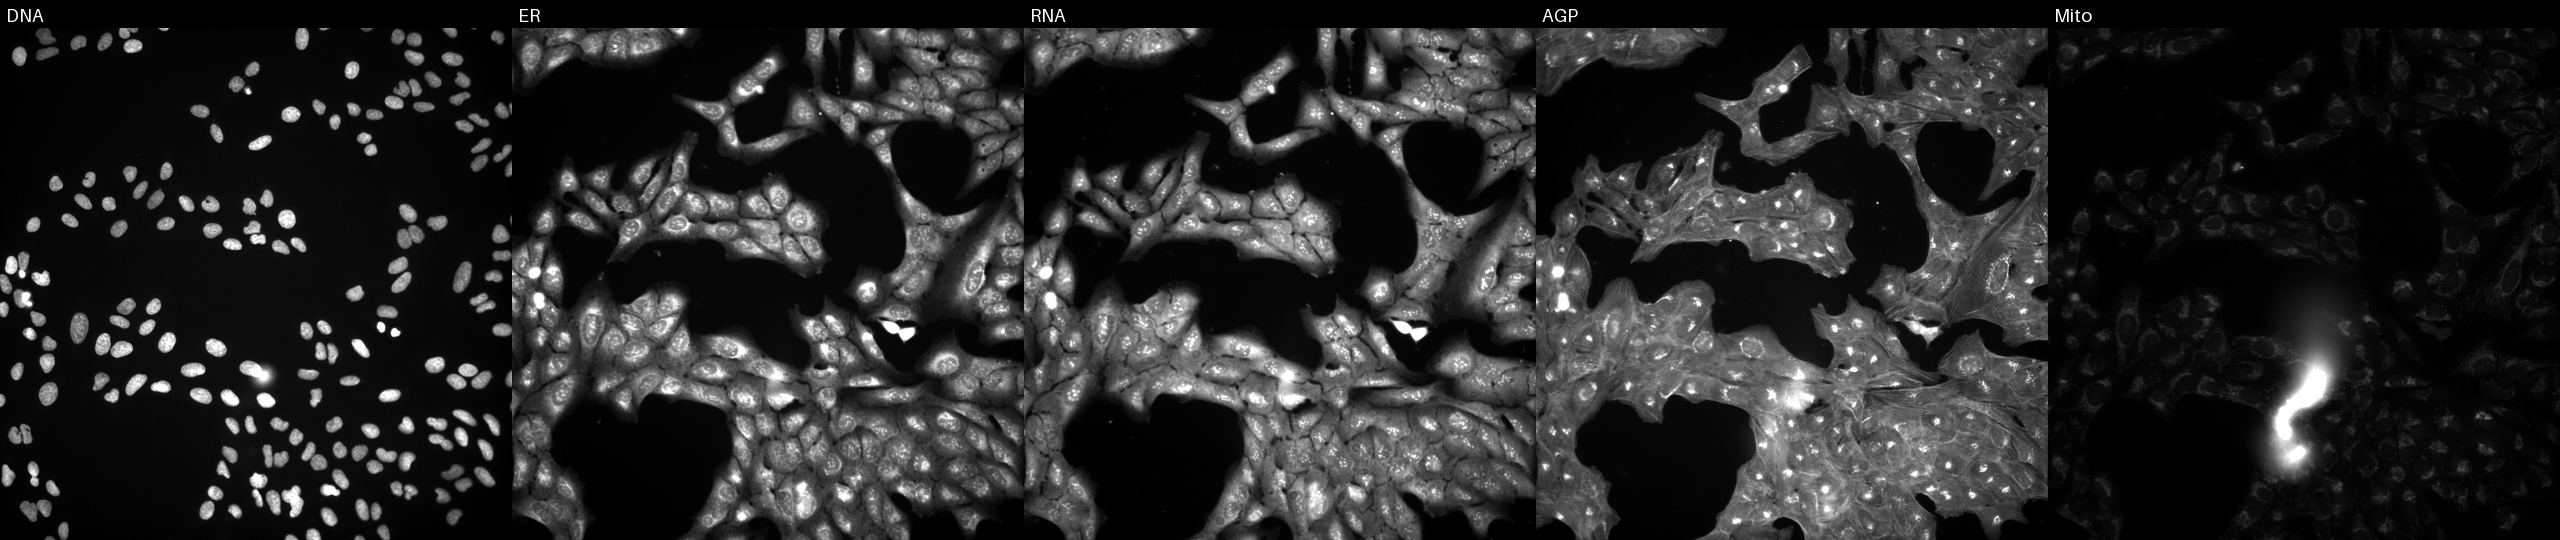
Five-channel Cell Painting image of U2OS cells exposed to a small-molecule compound (JUMP id JCP2022_054618). The five panels, left to right, show DNA, ER, RNA, AGP, and Mito. Source 3, plate JCPQC052, well H05.